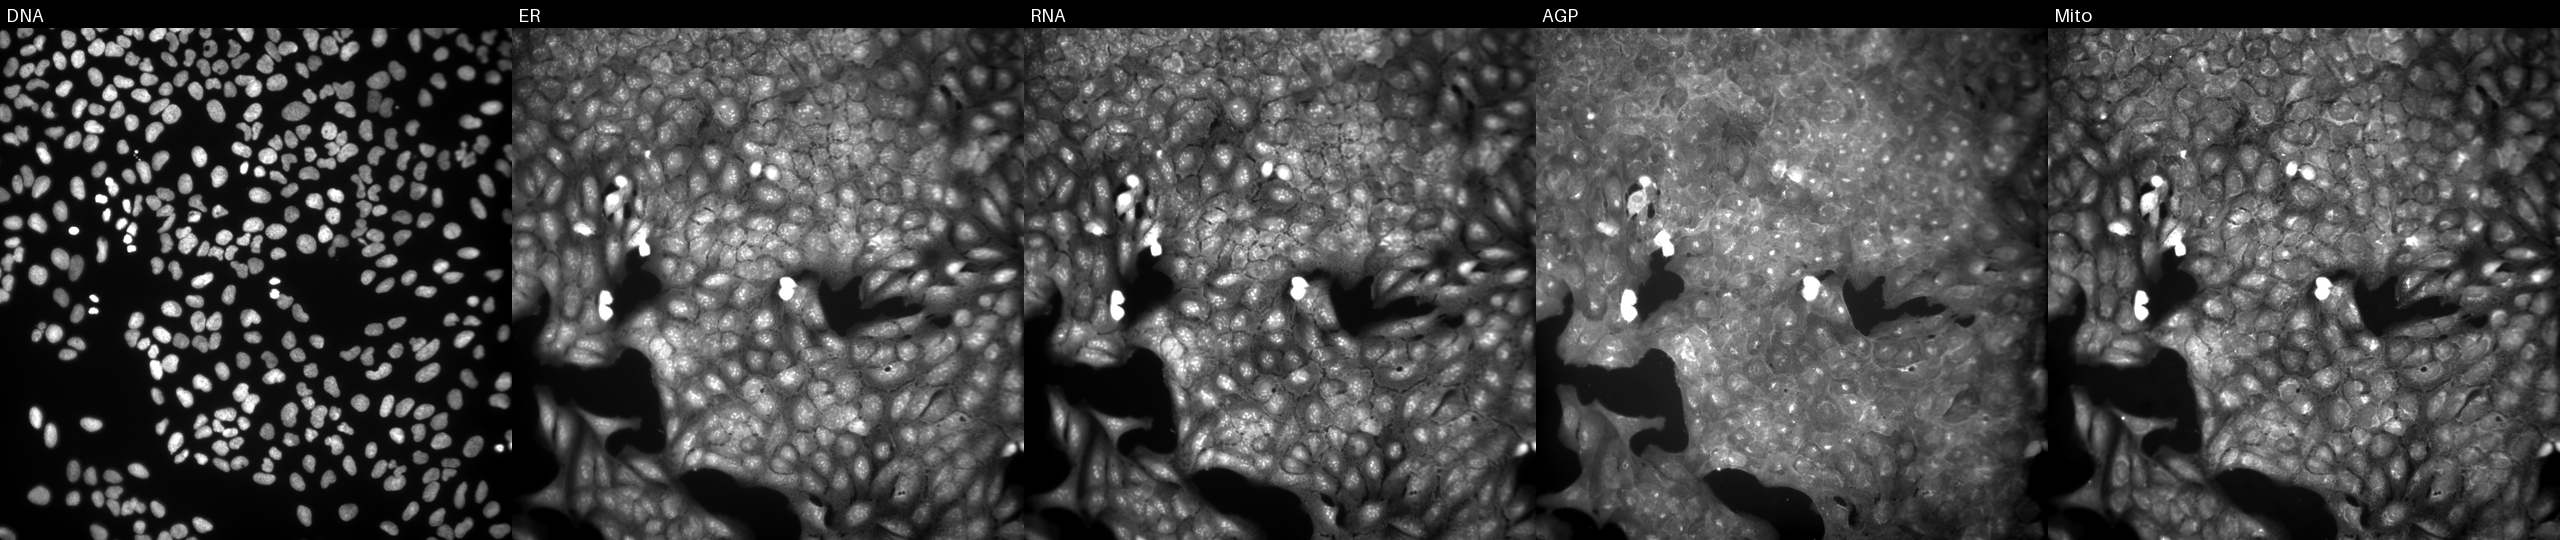
This image strip shows the five Cell Painting channels for a single field of U2OS cells exposed to DMSO alone as a negative control (JUMP id JCP2022_033924). Channels (left→right): Hoechst 33342, concanavalin A, SYTO 14, phalloidin and WGA, MitoTracker.